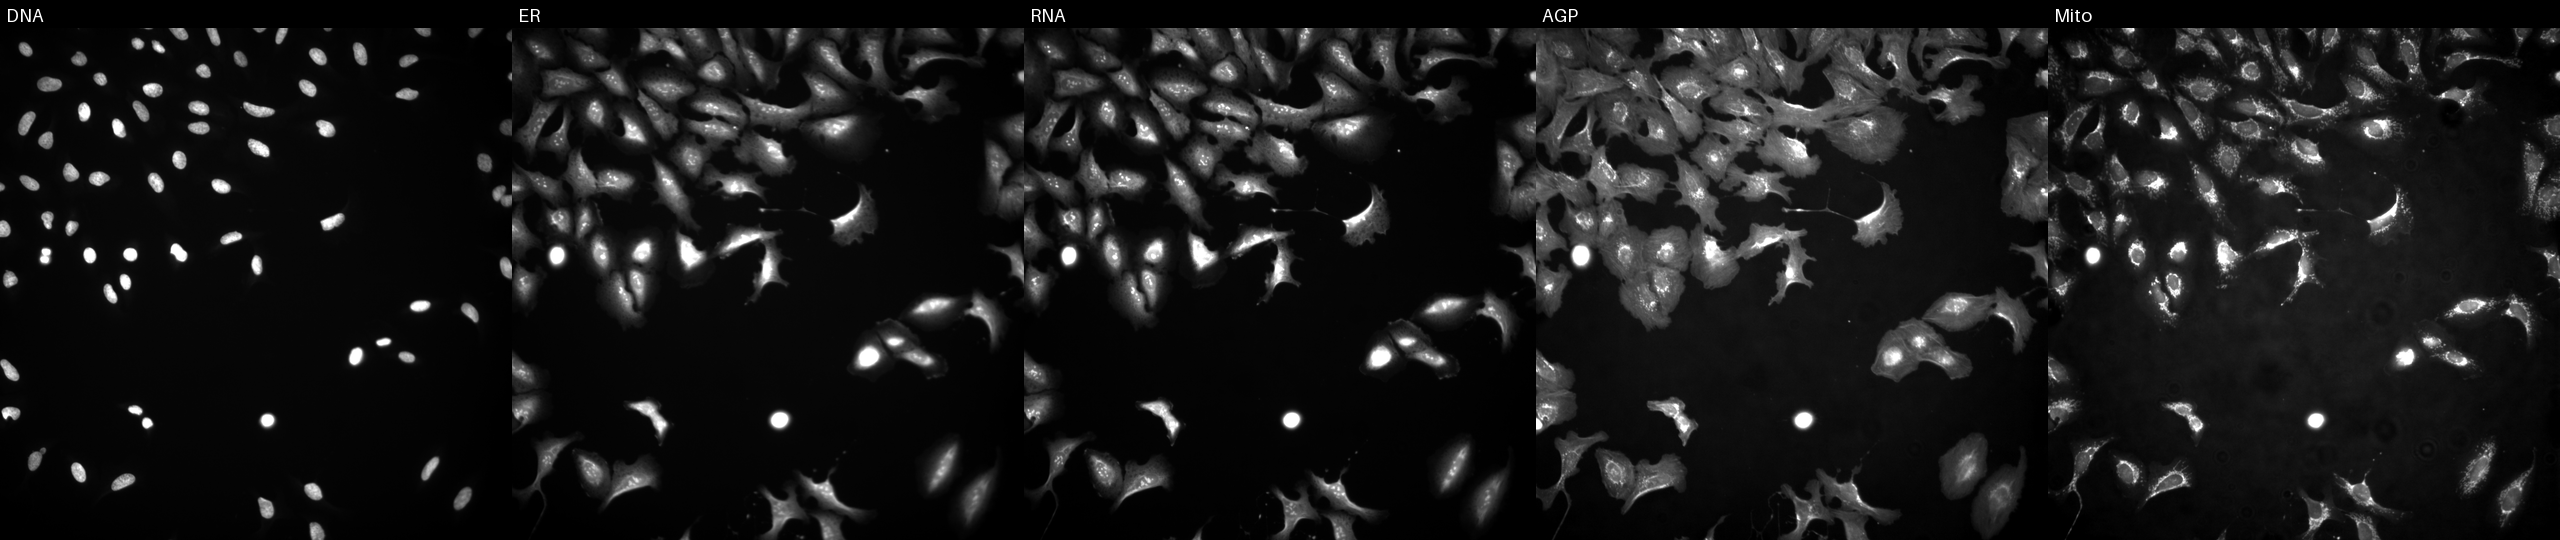
High-content fluorescence microscopy (Cell Painting). Cell line: U2OS. Perturbation: expressing eGFP (ORF positive control). Channels (left→right): Hoechst 33342, concanavalin A, SYTO 14, phalloidin and WGA, MitoTracker. Source 4, plate BR00117035, well O19.